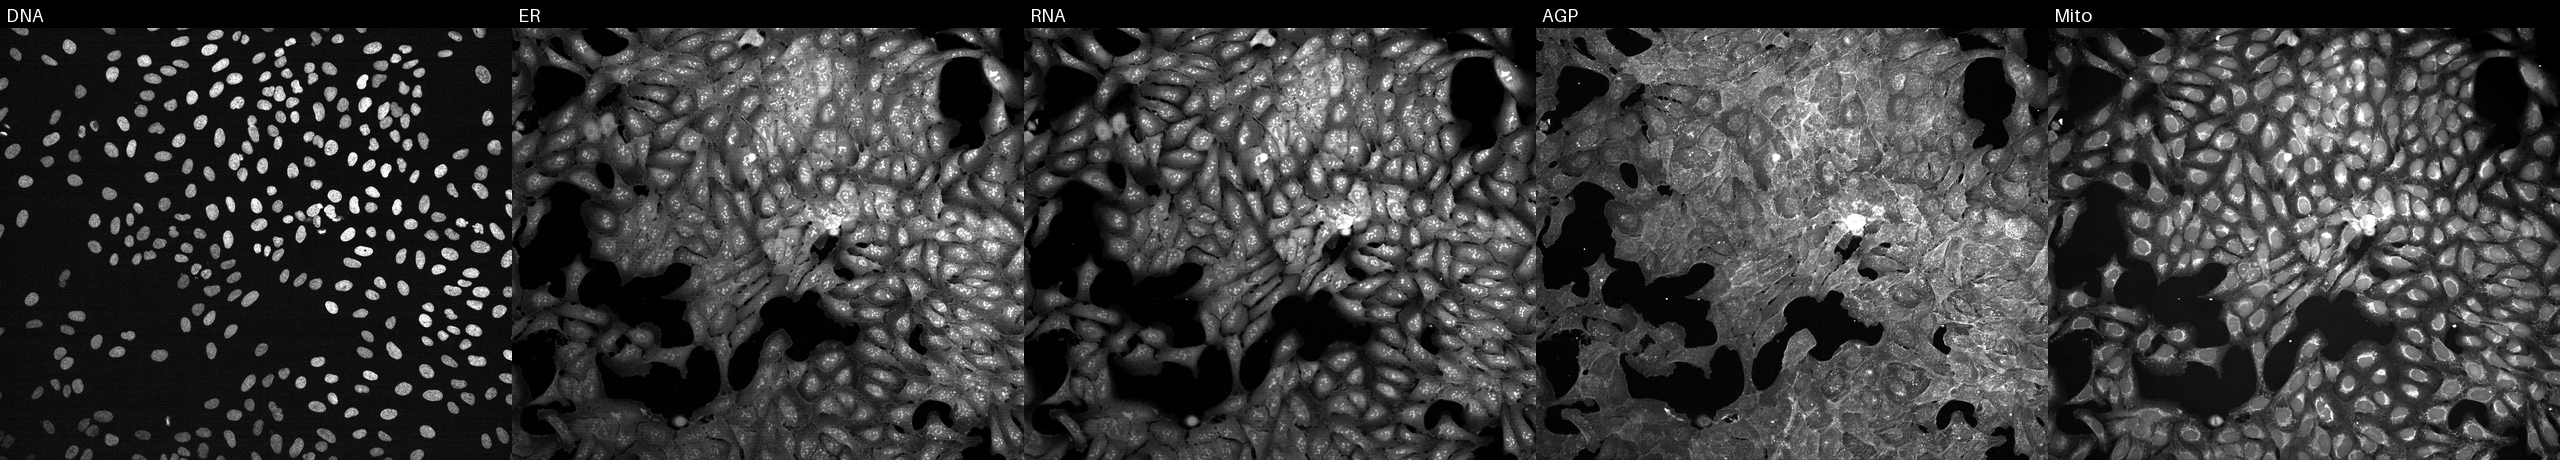
High-content fluorescence microscopy (Cell Painting). Cell line: U2OS. Perturbation: exposed to a small-molecule compound (InChIKey GUUGZPSUOTWOMD-UHFFFAOYSA-N). The five panels, left to right, show DNA (nuclei); ER (endoplasmic reticulum); RNA (nucleoli and cytoplasmic RNA); AGP (actin cytoskeleton, Golgi, and plasma membrane); Mito (mitochondria).